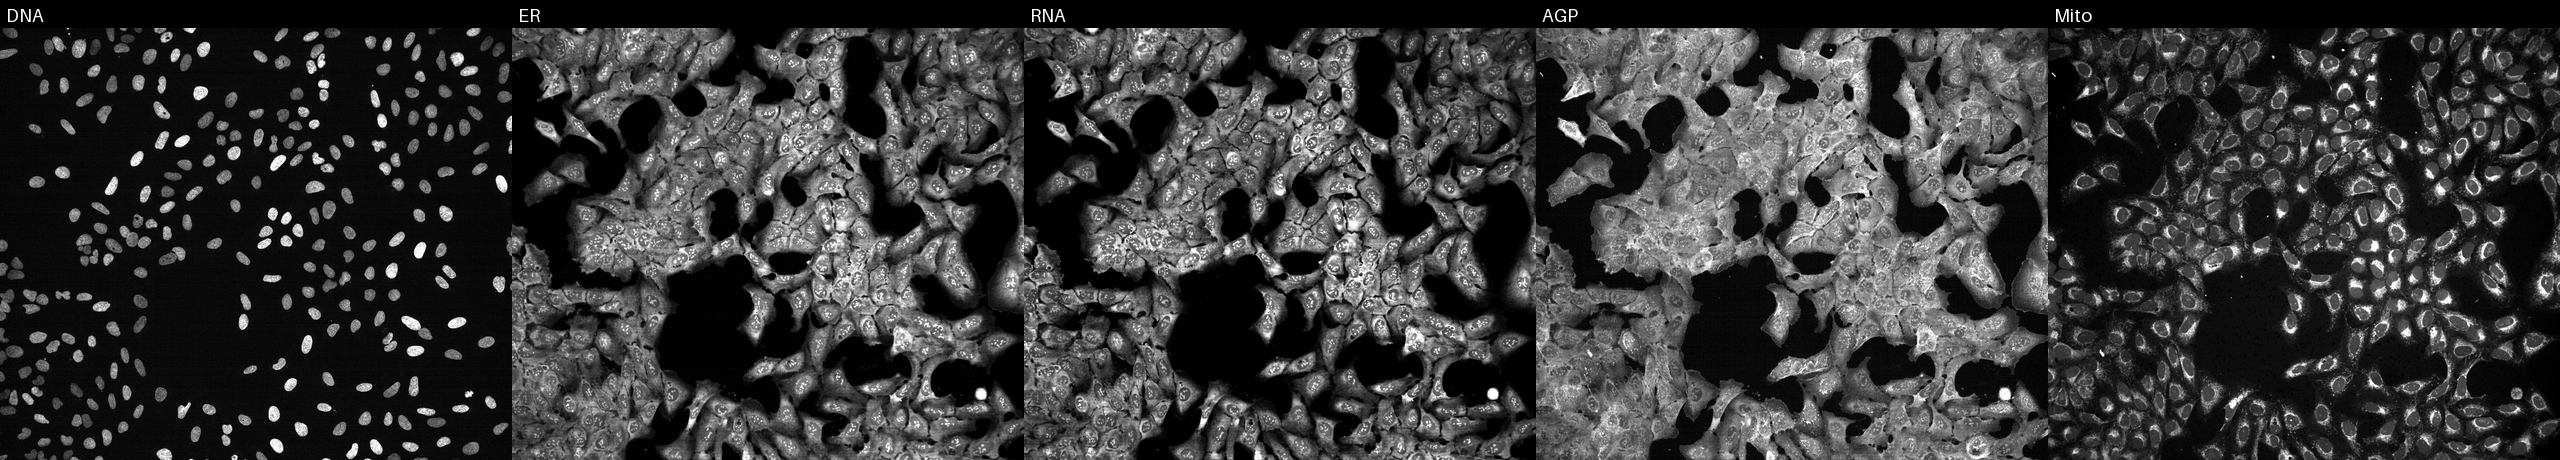
The five panels, left to right, show DNA (nuclei); ER (endoplasmic reticulum); RNA (nucleoli and cytoplasmic RNA); AGP (actin cytoskeleton, Golgi, and plasma membrane); Mito (mitochondria). U2OS osteosarcoma cells with OVCA2 knocked out by CRISPR. Cell Painting assay, JUMP-CP dataset.